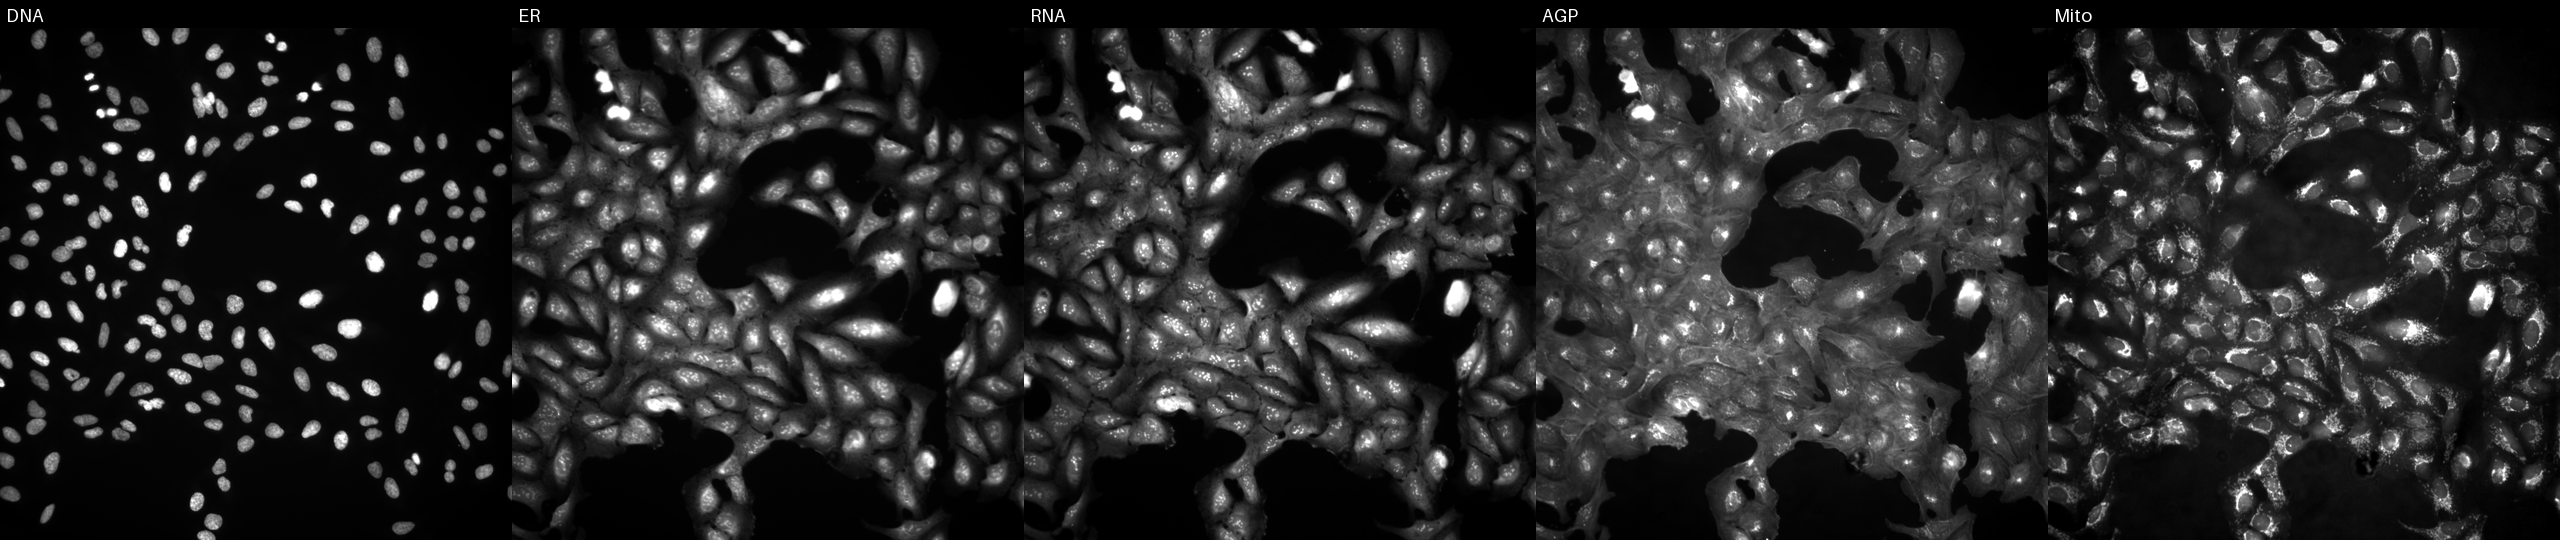
High-content fluorescence microscopy (Cell Painting). Cell line: U2OS. Perturbation: untreated (empty-well control). Channels (left→right): Hoechst 33342, concanavalin A, SYTO 14, phalloidin and WGA, MitoTracker.